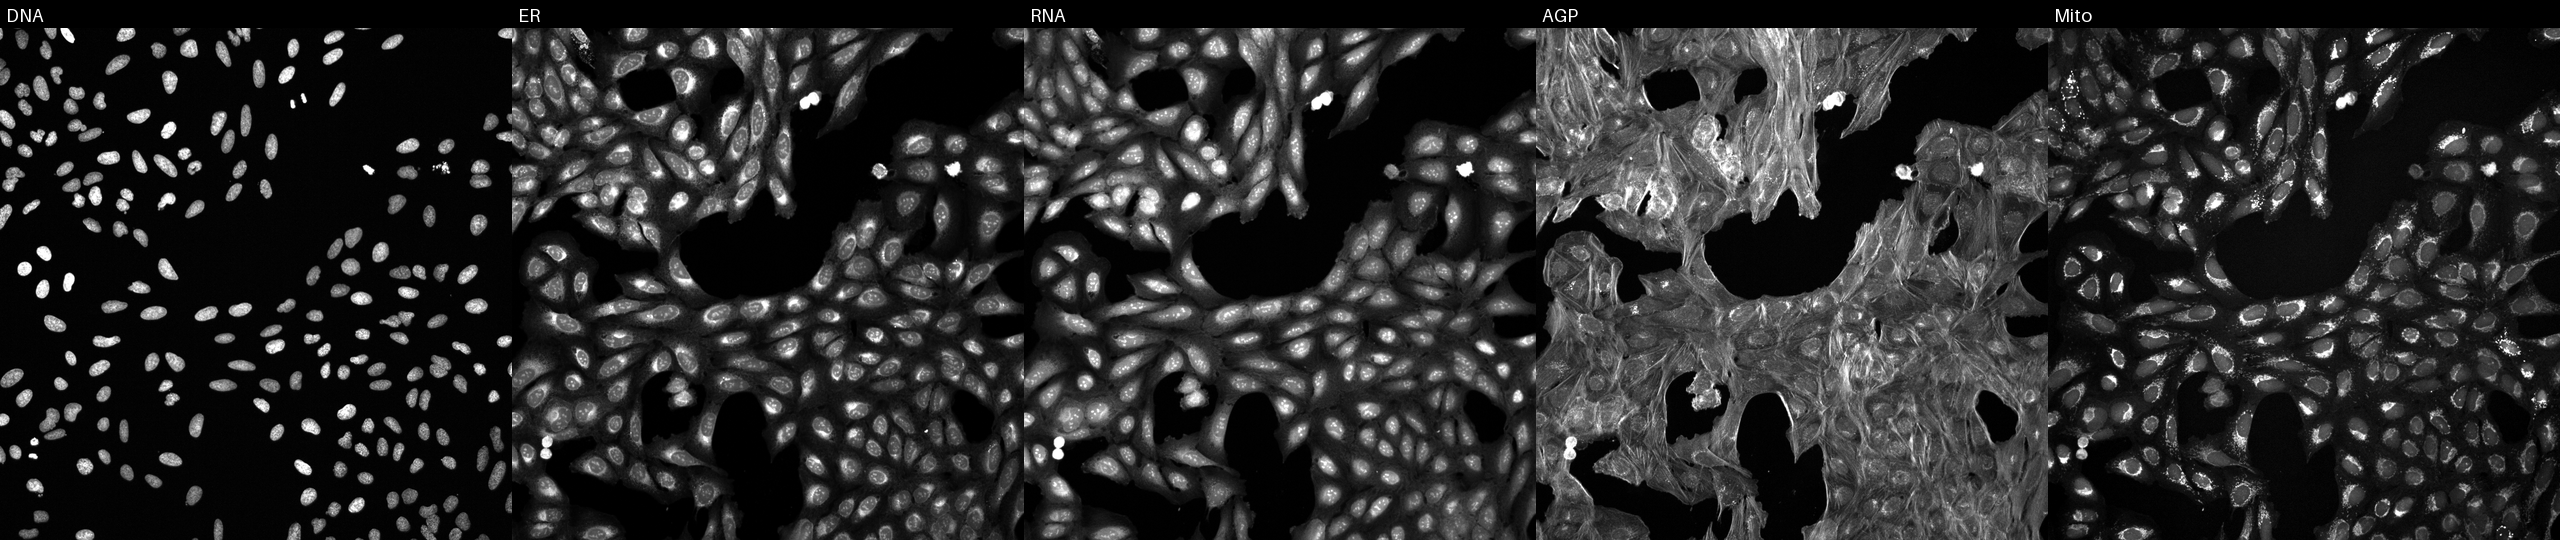
High-content fluorescence microscopy (Cell Painting). Cell line: U2OS. Perturbation: exposed to a small-molecule compound [SMILES: Cc1oc2ncnc(Oc3ccc(F)cc3Cl)c2c1C]. The five panels, left to right, show Hoechst 33342, concanavalin A, SYTO 14, phalloidin and WGA, MitoTracker.